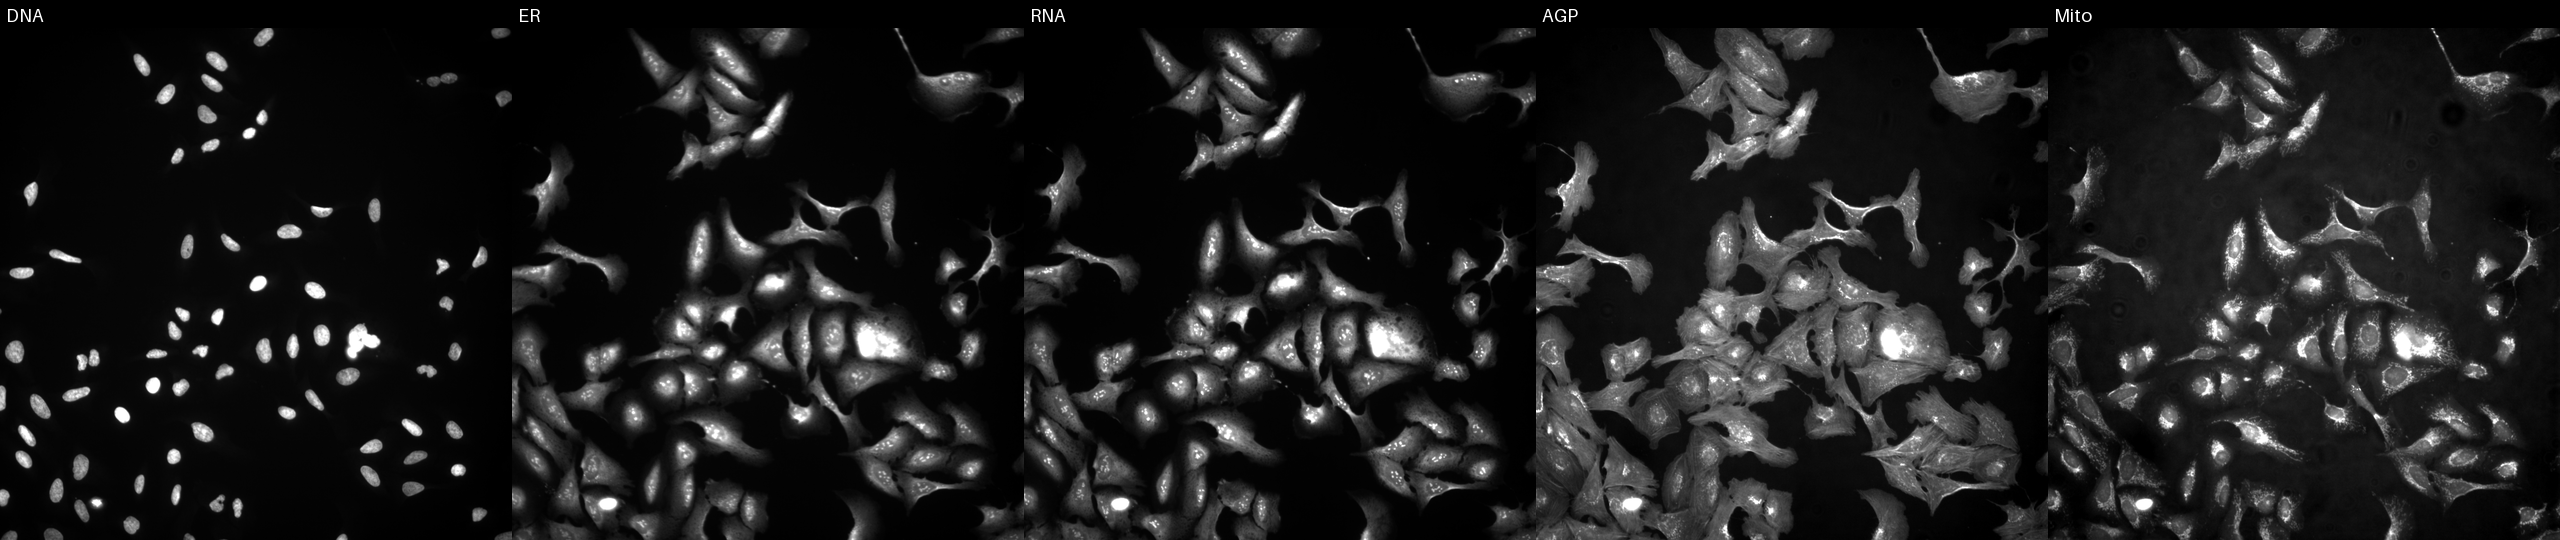
The five panels, left to right, show DNA, ER, RNA, AGP, and Mito. U2OS osteosarcoma cells with SDS overexpressed (ORF) (JUMP id JCP2022_910791). Cell Painting assay, JUMP-CP dataset.